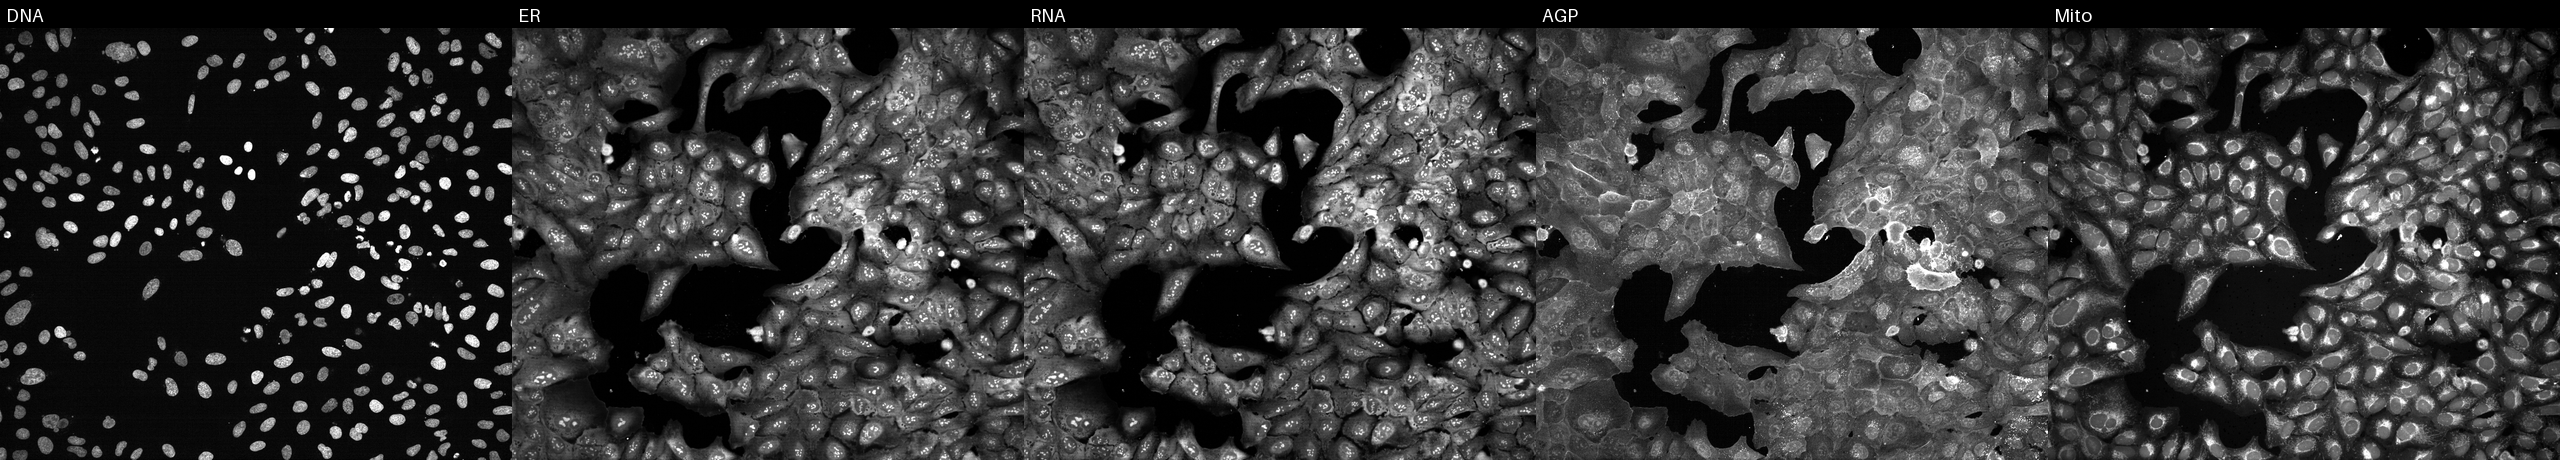
Five-channel Cell Painting image of U2OS cells CRISPR-edited to disrupt ACADS. Channels (left→right): Hoechst 33342, concanavalin A, SYTO 14, phalloidin and WGA, MitoTracker.